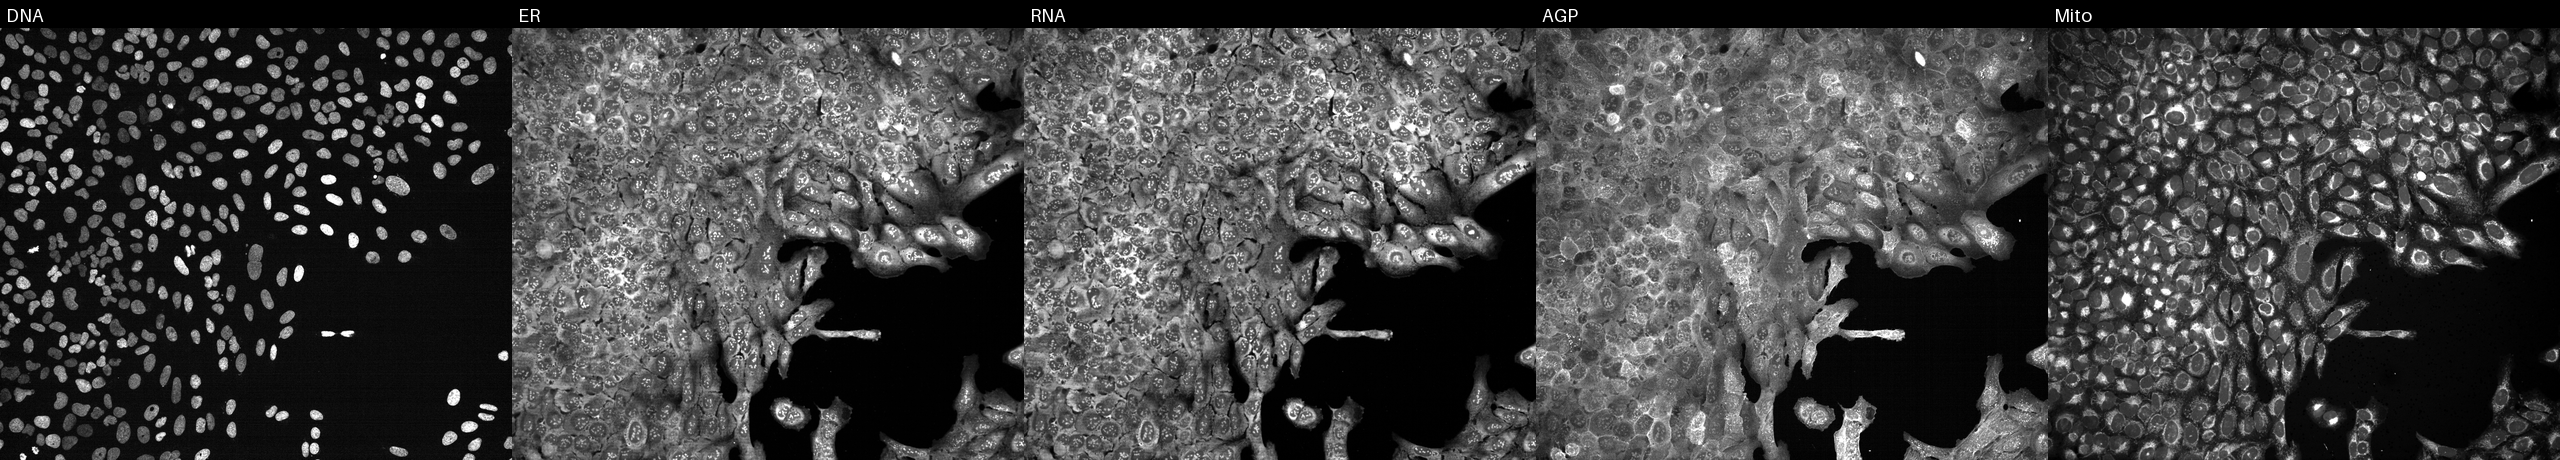
This image strip shows the five Cell Painting channels for a single field of U2OS cells CRISPR-edited to disrupt RBP7. The five panels, left to right, show Hoechst 33342, concanavalin A, SYTO 14, phalloidin and WGA, MitoTracker.